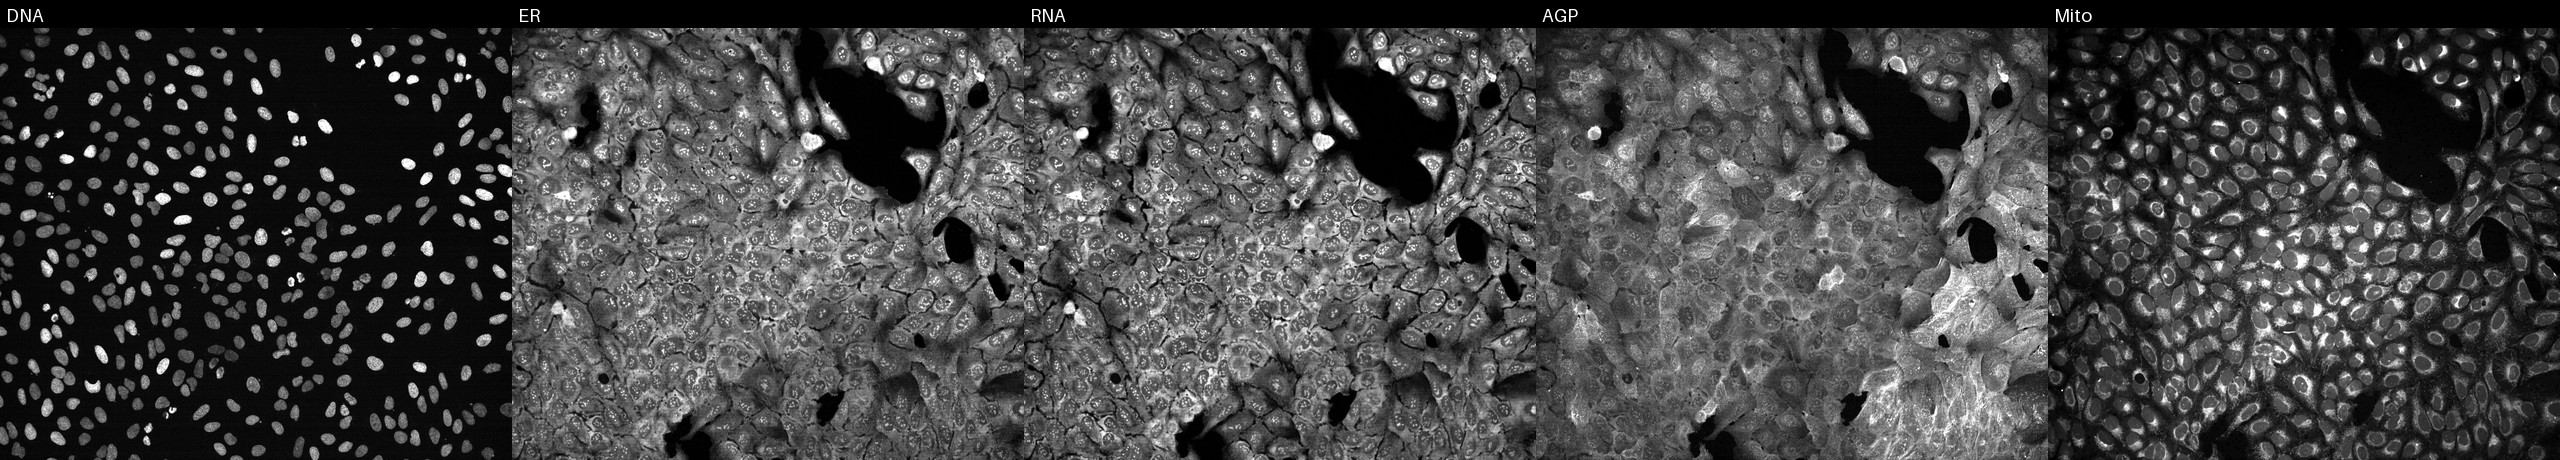
High-content fluorescence microscopy (Cell Painting). Cell line: U2OS. Perturbation: following CRISPR knockout of CNP. From left to right: Hoechst 33342, concanavalin A, SYTO 14, phalloidin and WGA, MitoTracker.